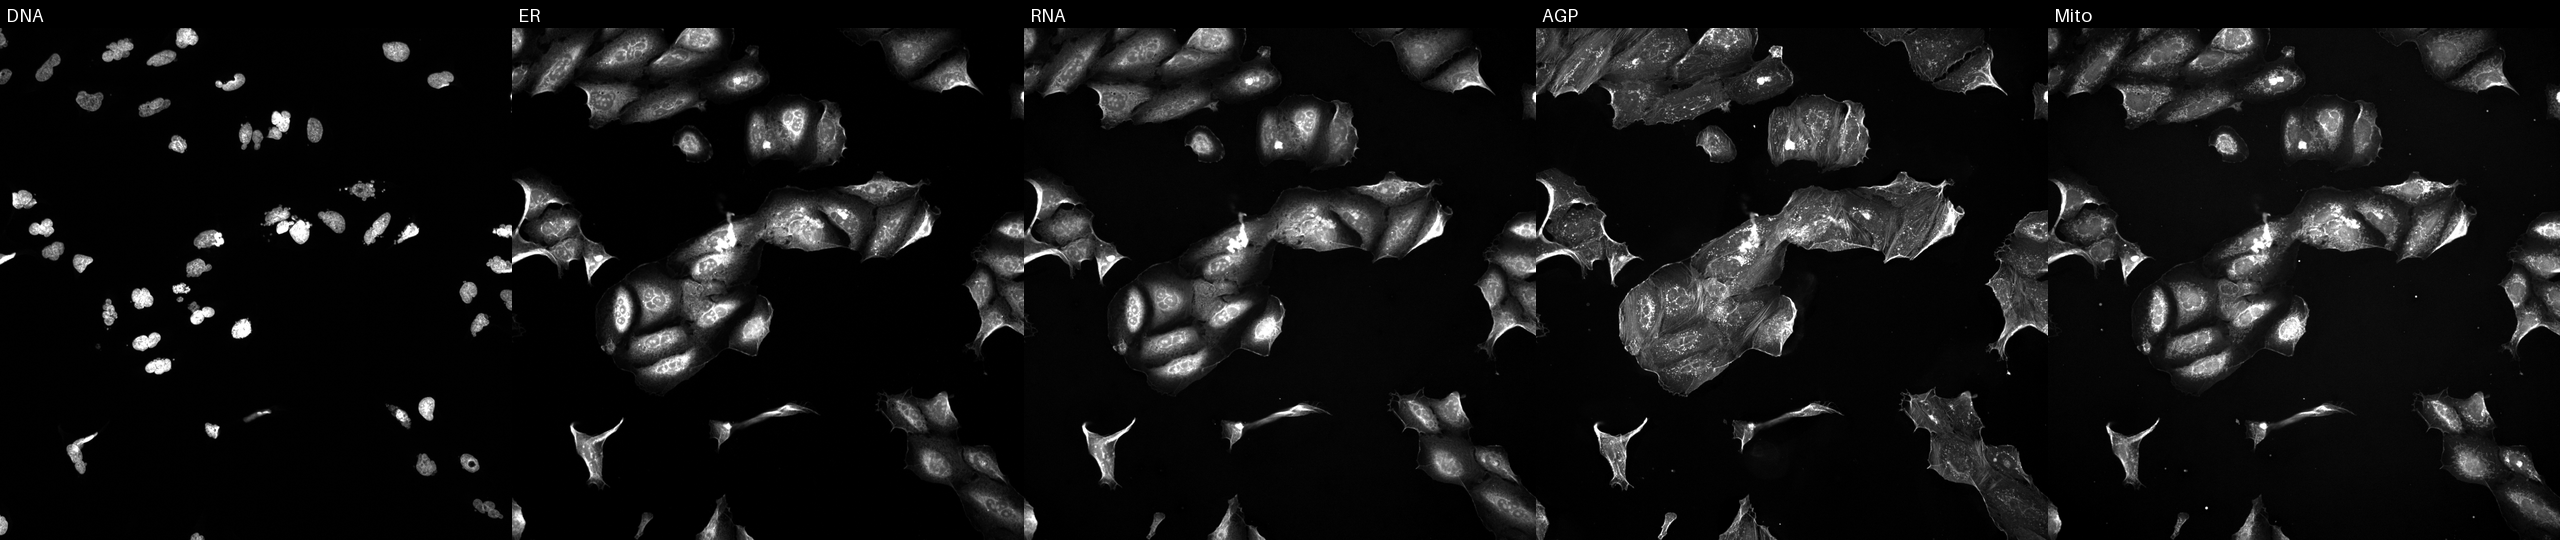
Five-channel Cell Painting image of U2OS cells exposed to a small-molecule compound [SMILES: CSc1nc(=N)cc(Oc2ccc(-c3nc(=Nc4cccc(C(F)(F)F)c4)[nH][nH]3)cc2)[nH]1]. Channels (left→right): DNA, ER, RNA, AGP, and Mito.